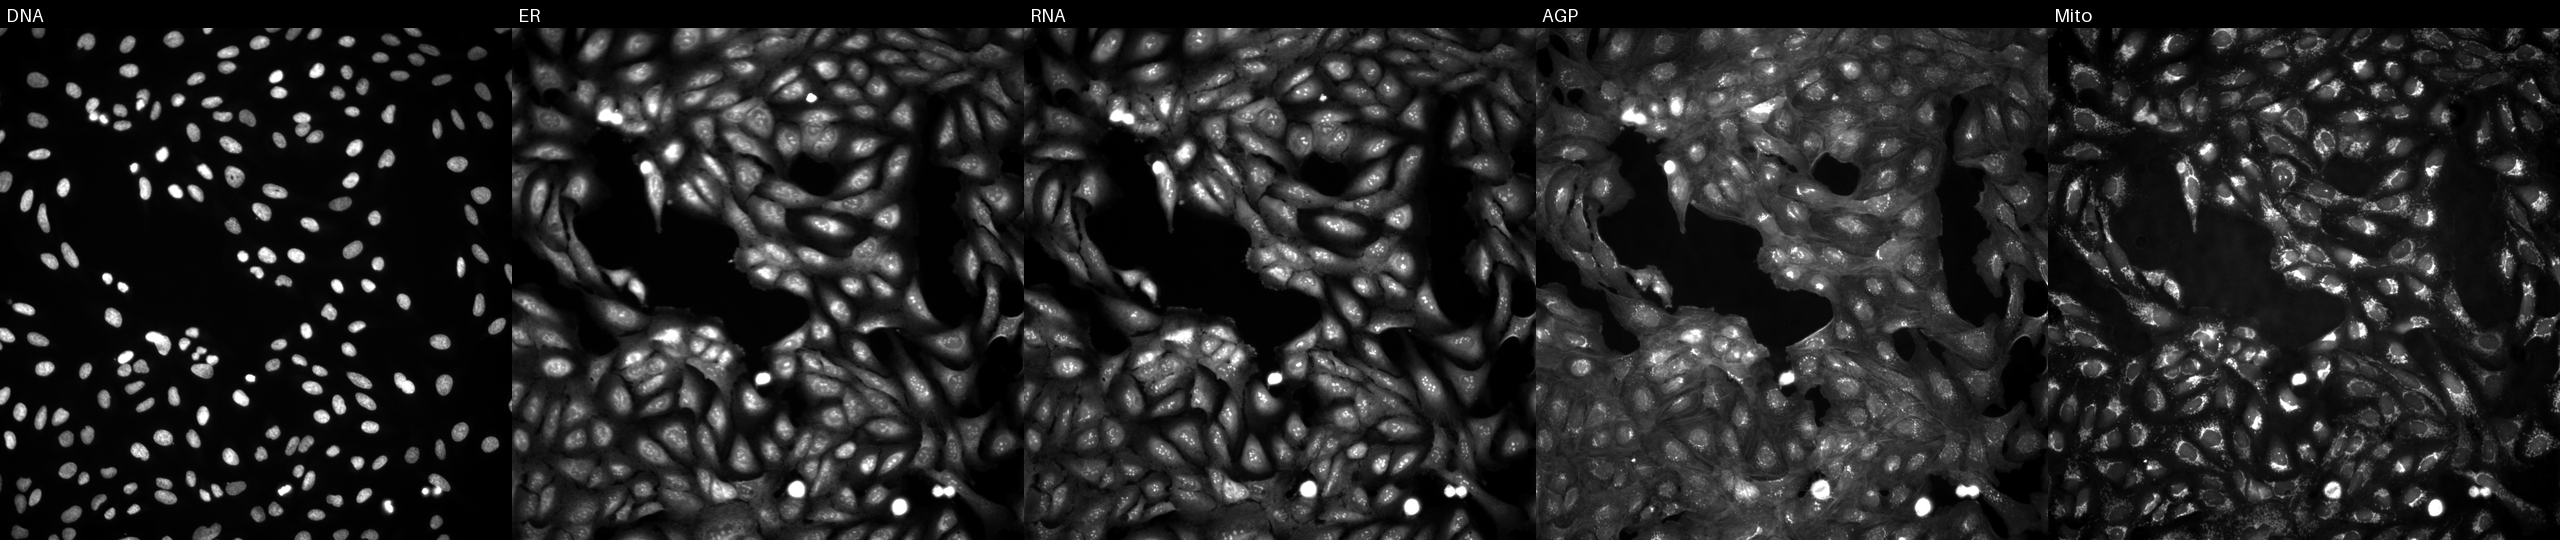
Panels show, left to right, Hoechst 33342, concanavalin A, SYTO 14, phalloidin and WGA, MitoTracker. U2OS osteosarcoma cells untreated (empty-well control). Cell Painting assay, JUMP-CP dataset.